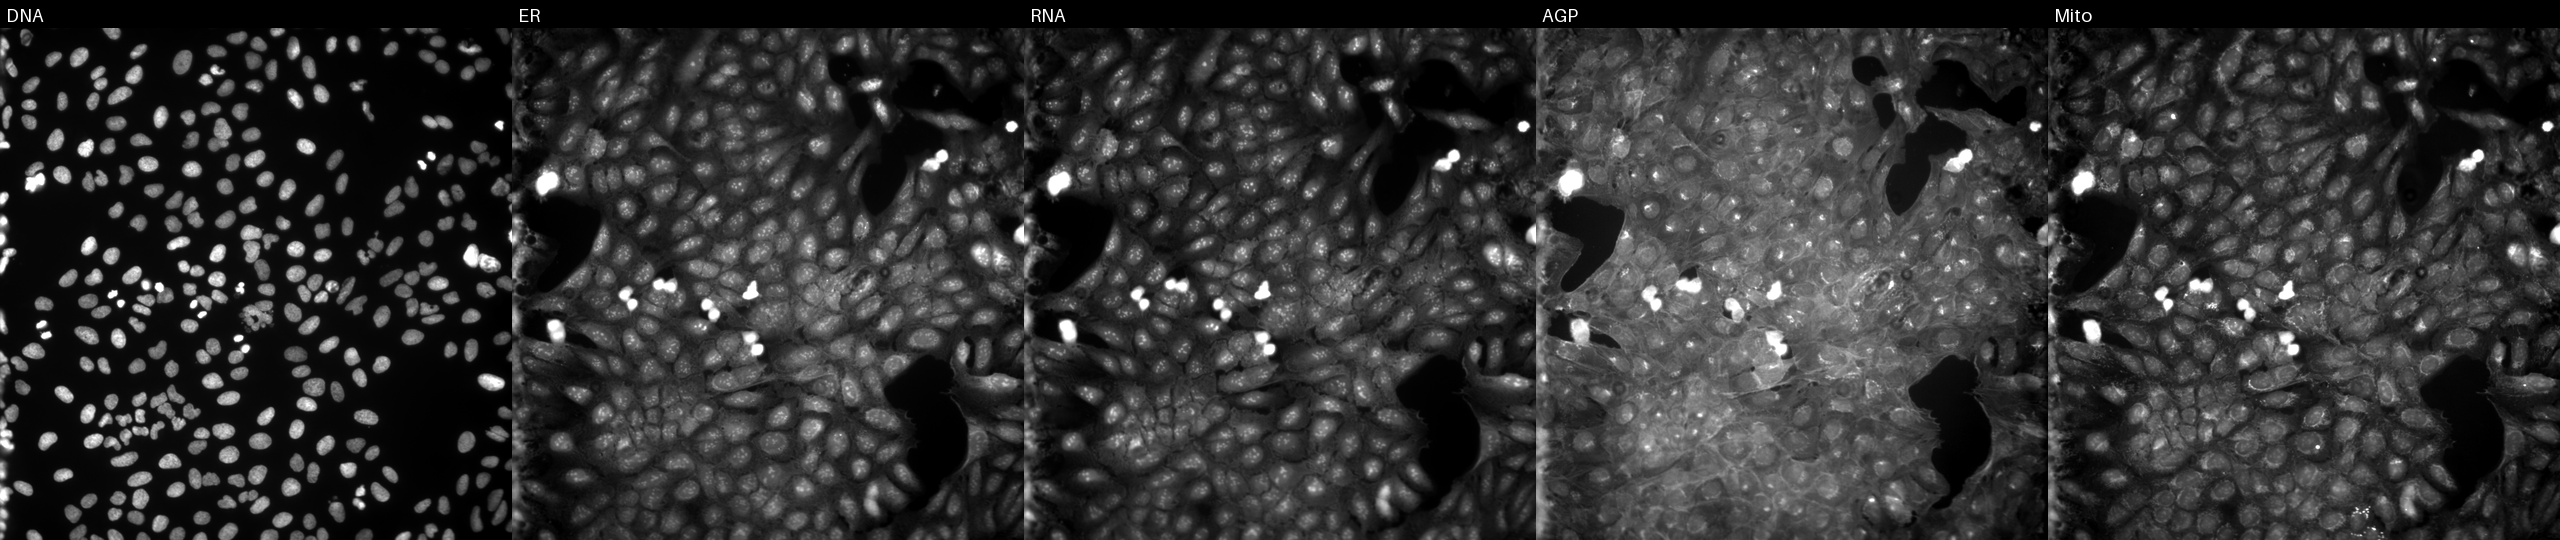
High-content fluorescence microscopy (Cell Painting). Cell line: U2OS. Perturbation: treated with a small-molecule compound. Panels show, left to right, DNA, ER, RNA, AGP, and Mito.